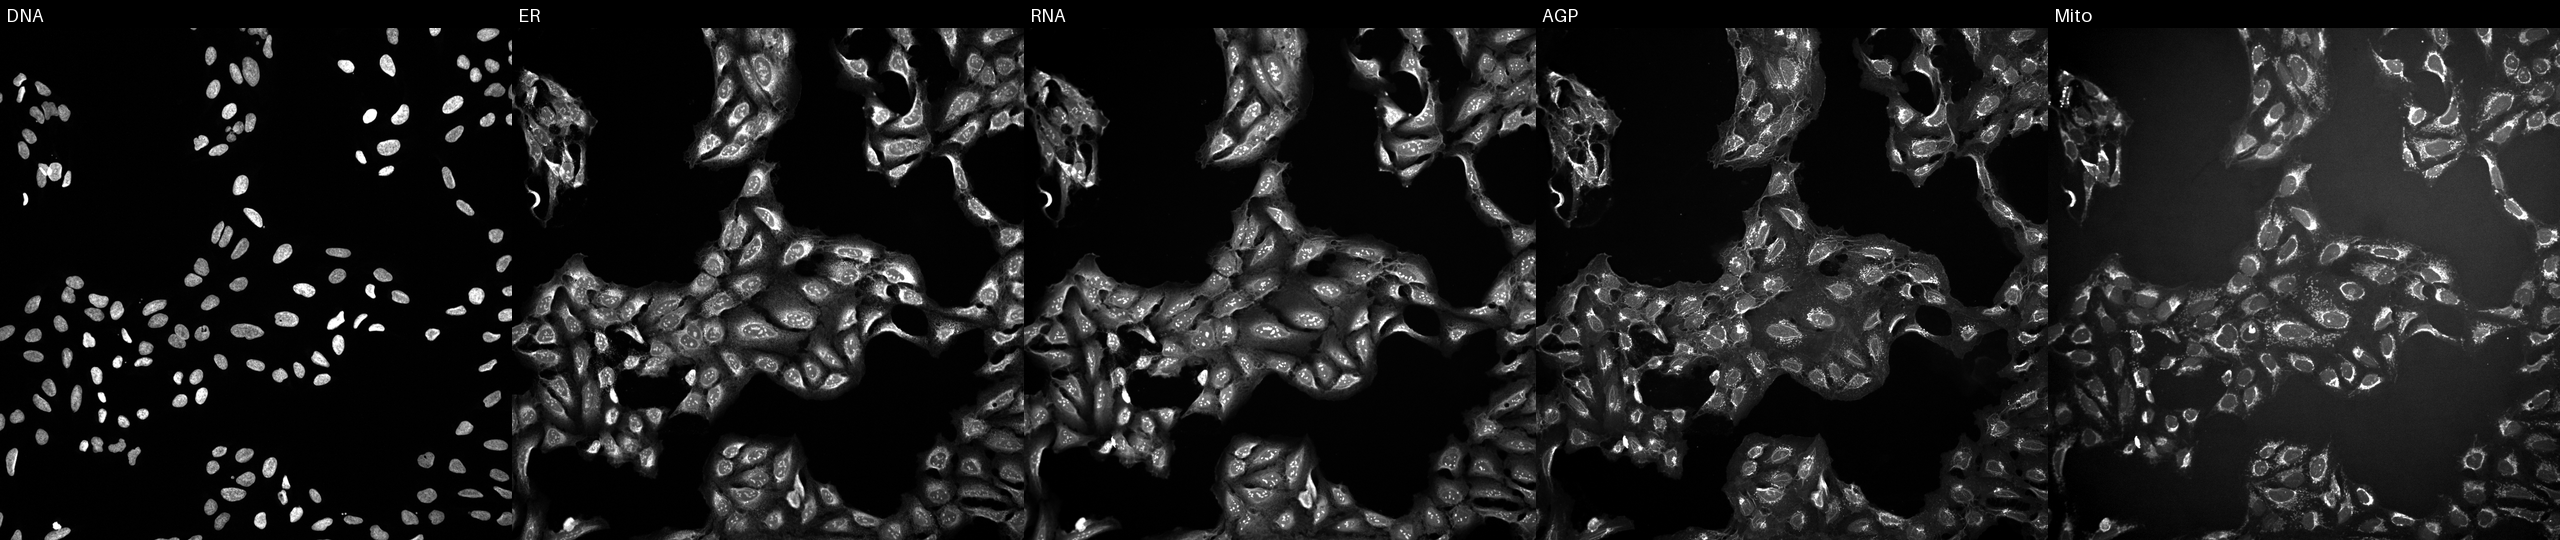
Five-channel Cell Painting image of U2OS cells treated with a small-molecule compound (InChIKey HKQYGTCOTHHOMP-UHFFFAOYSA-N). Channels (left→right): DNA (nuclei); ER (endoplasmic reticulum); RNA (nucleoli and cytoplasmic RNA); AGP (actin cytoskeleton, Golgi, and plasma membrane); Mito (mitochondria). Source 10, plate Dest210803-153958, well P16.